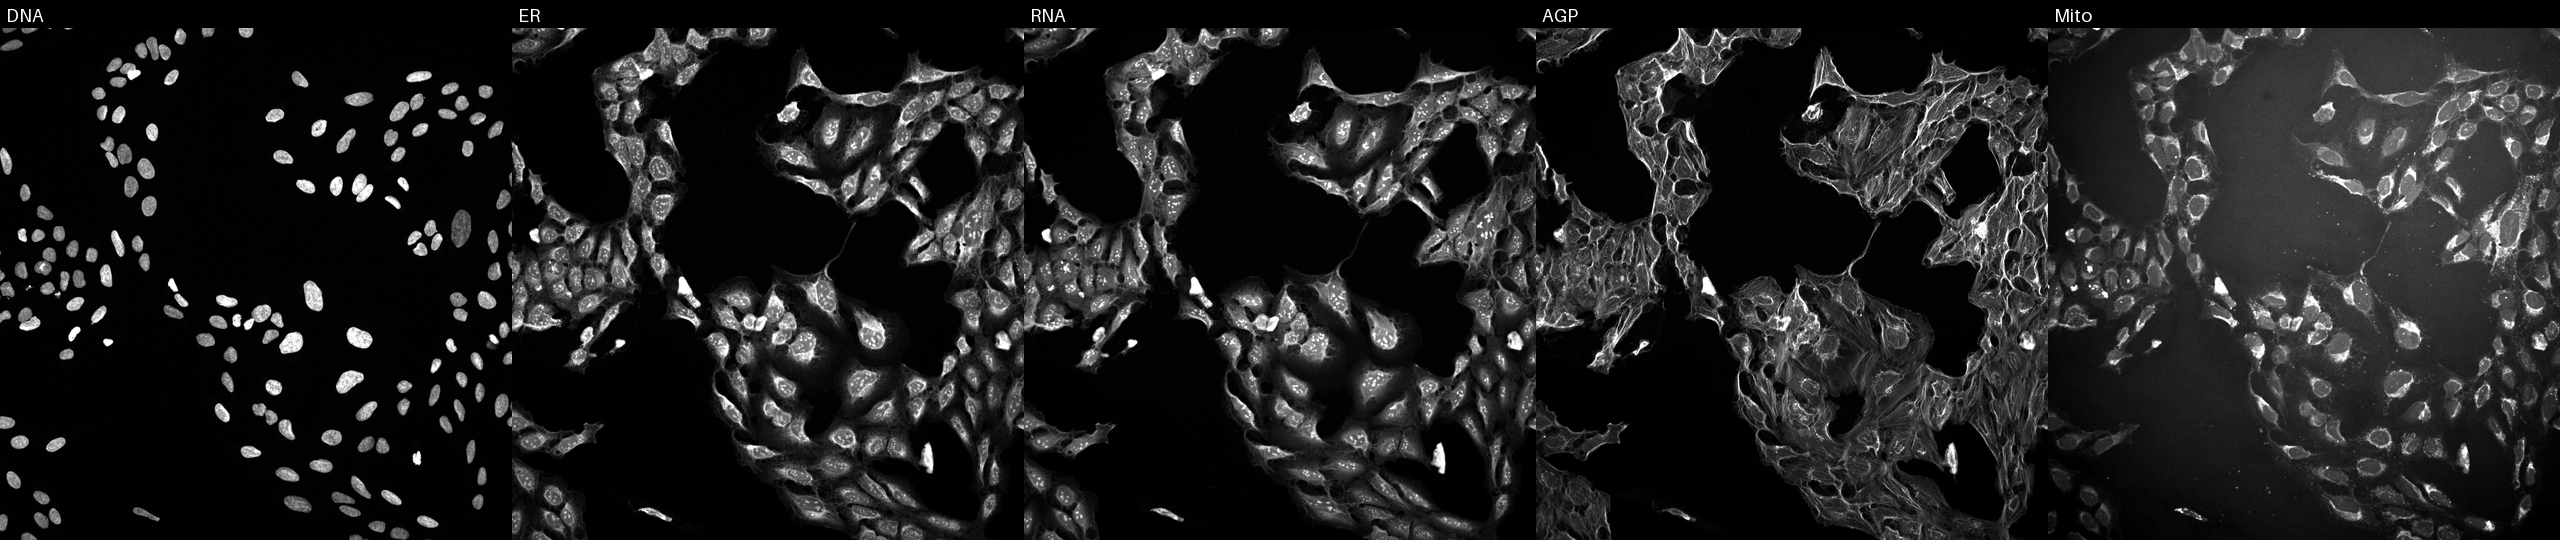
JUMP Cell Painting — TARGET2 plate. U2OS cells perturbed with a small-molecule compound (InChIKey SNICXCGAKADSCV-UHFFFAOYSA-N). The five panels, left to right, show DNA (nuclei); ER (endoplasmic reticulum); RNA (nucleoli and cytoplasmic RNA); AGP (actin cytoskeleton, Golgi, and plasma membrane); Mito (mitochondria).